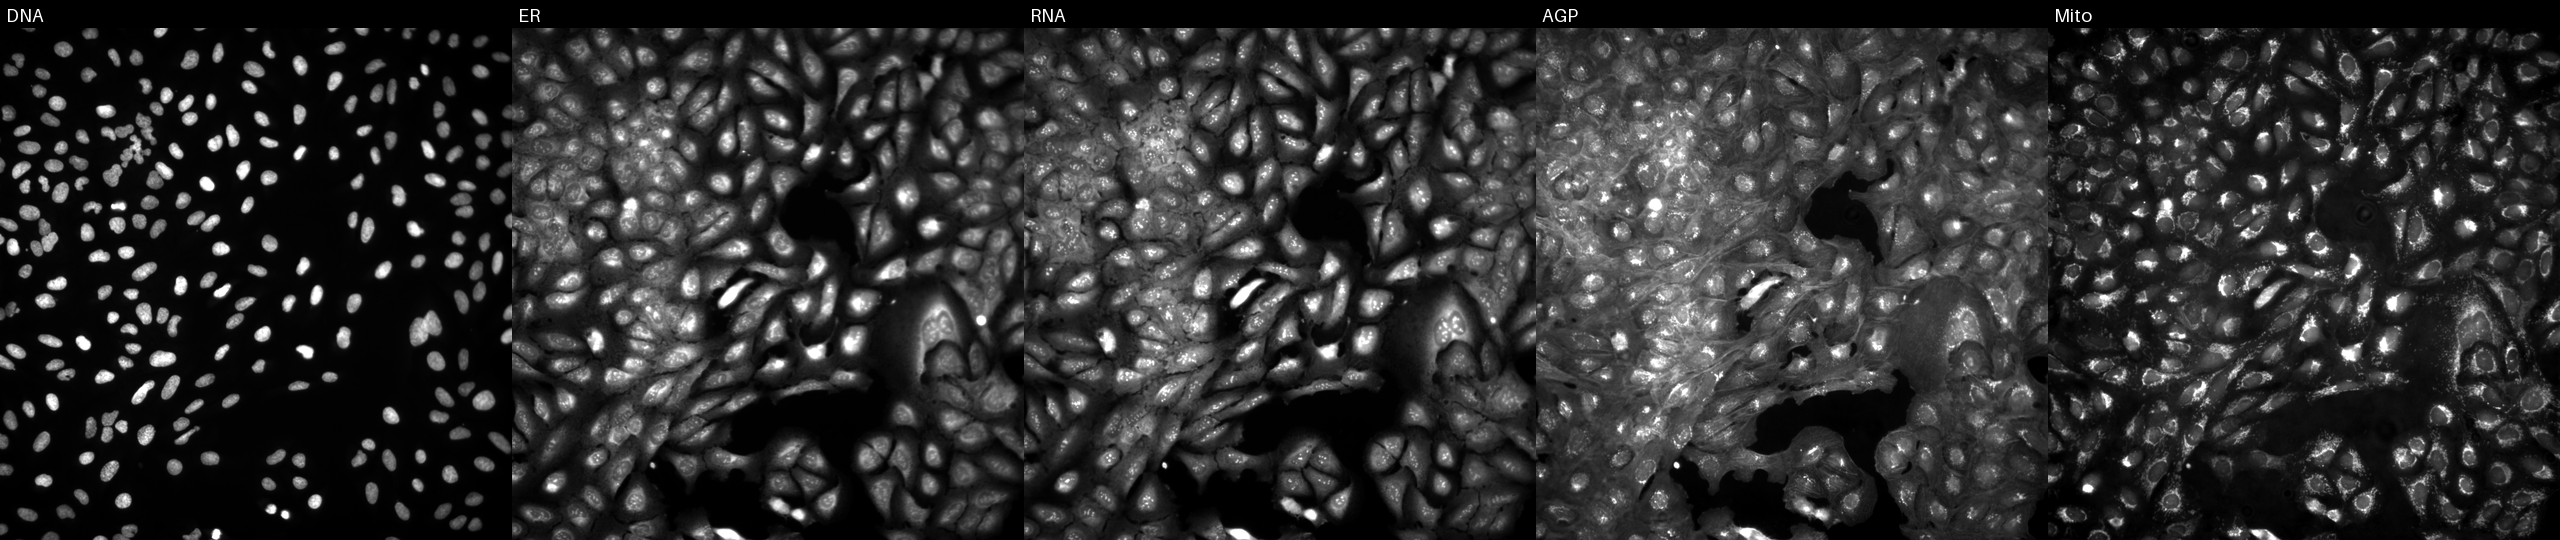
Channels (left→right): DNA, ER, RNA, AGP, and Mito. U2OS osteosarcoma cells in an empty control well (no perturbation). Cell Painting assay, JUMP-CP dataset.